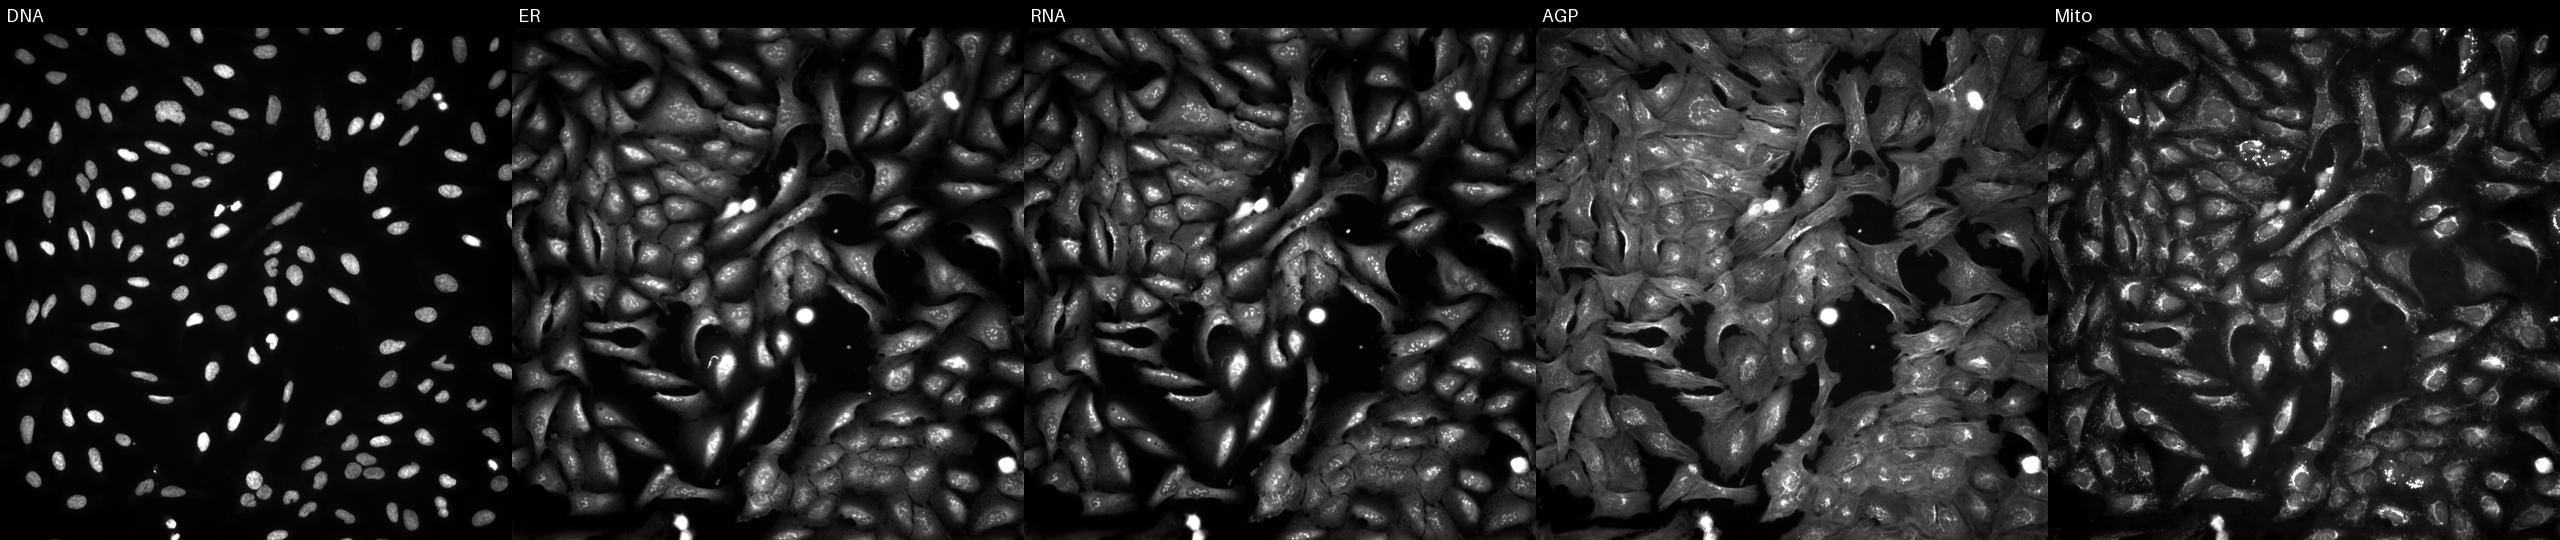
The five panels, left to right, show DNA, ER, RNA, AGP, and Mito. U2OS osteosarcoma cells overexpressing CCDC28B via ORF transduction (JUMP id JCP2022_914947). Cell Painting assay, JUMP-CP dataset.